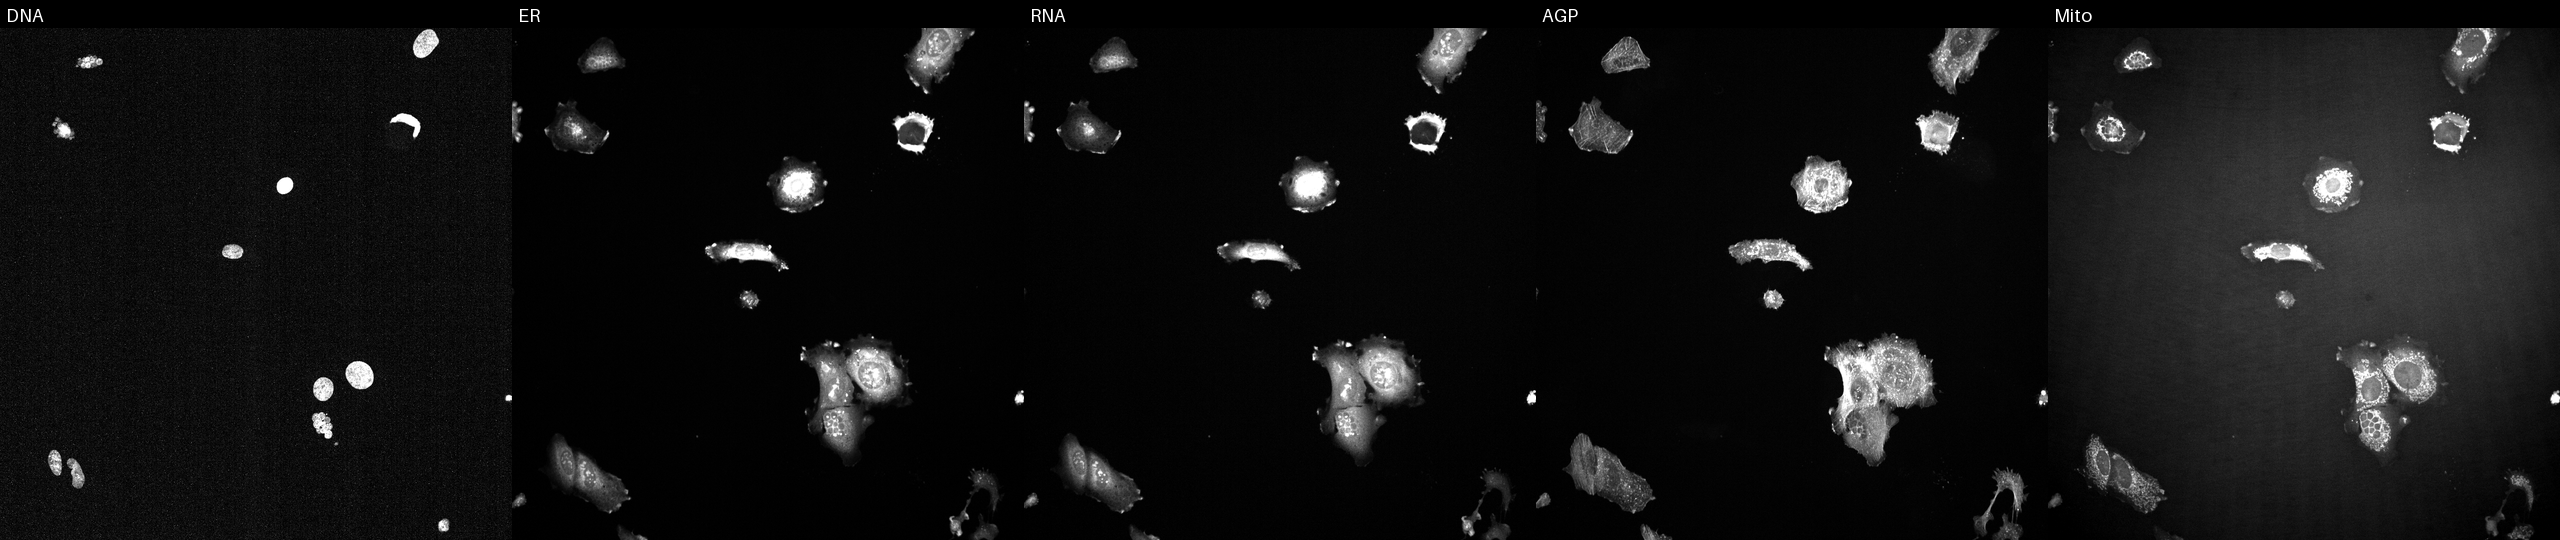
Five-channel Cell Painting image of U2OS cells exposed to a small-molecule compound (JUMP id JCP2022_033814). Panels show, left to right, Hoechst 33342, concanavalin A, SYTO 14, phalloidin and WGA, MitoTracker. Source 2, plate 1053599503, well F19.